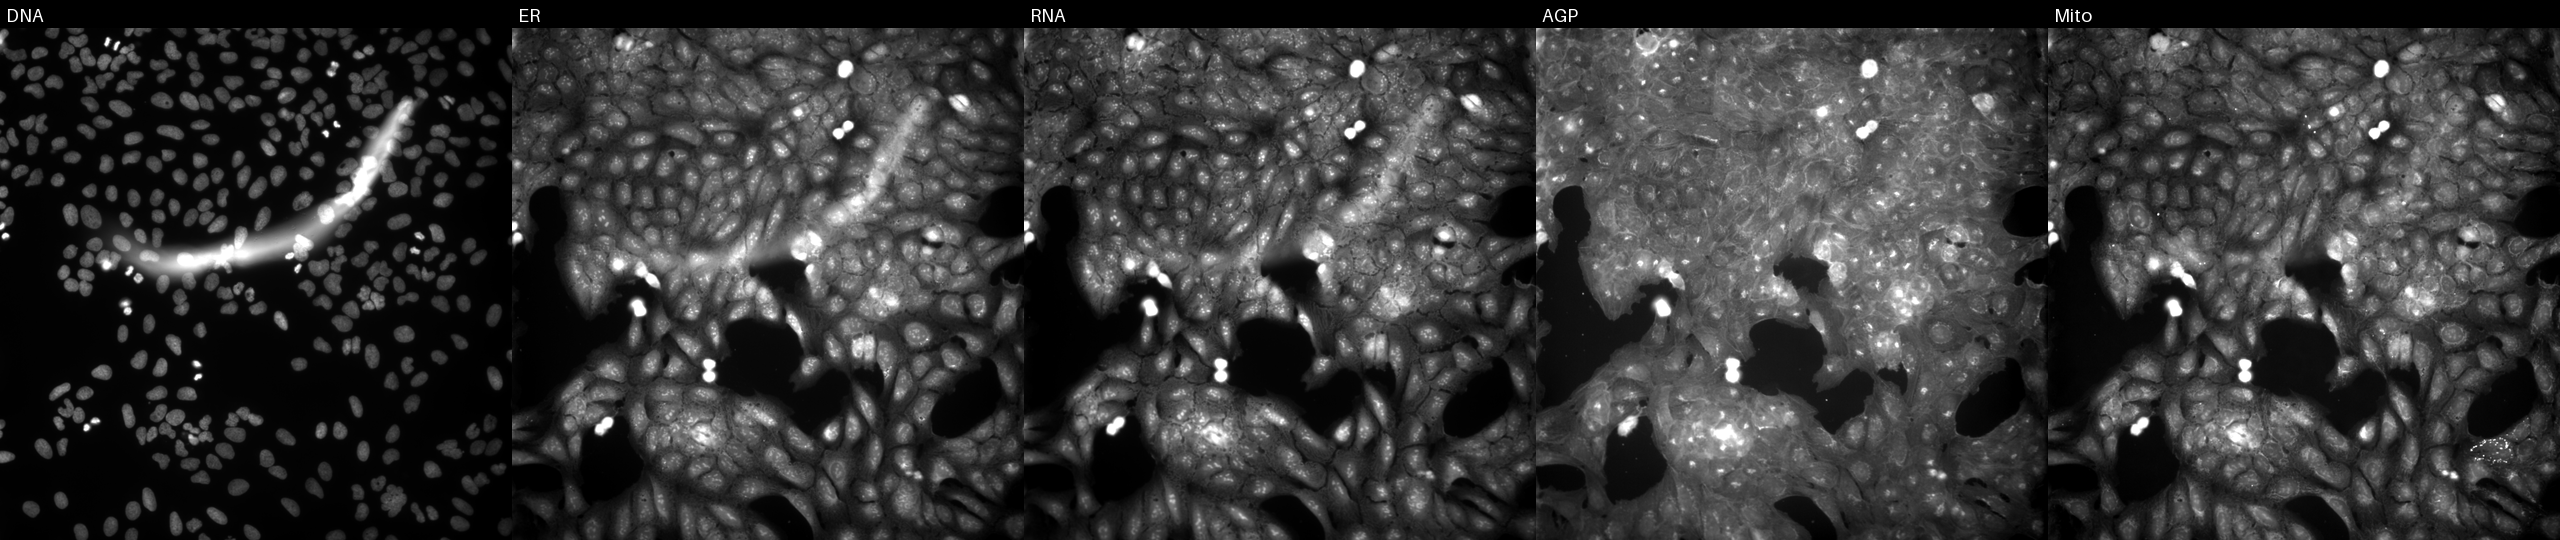
JUMP Cell Painting — COMPOUND plate. U2OS cells perturbed with a small-molecule compound. Panels show, left to right, Hoechst 33342, concanavalin A, SYTO 14, phalloidin and WGA, MitoTracker.